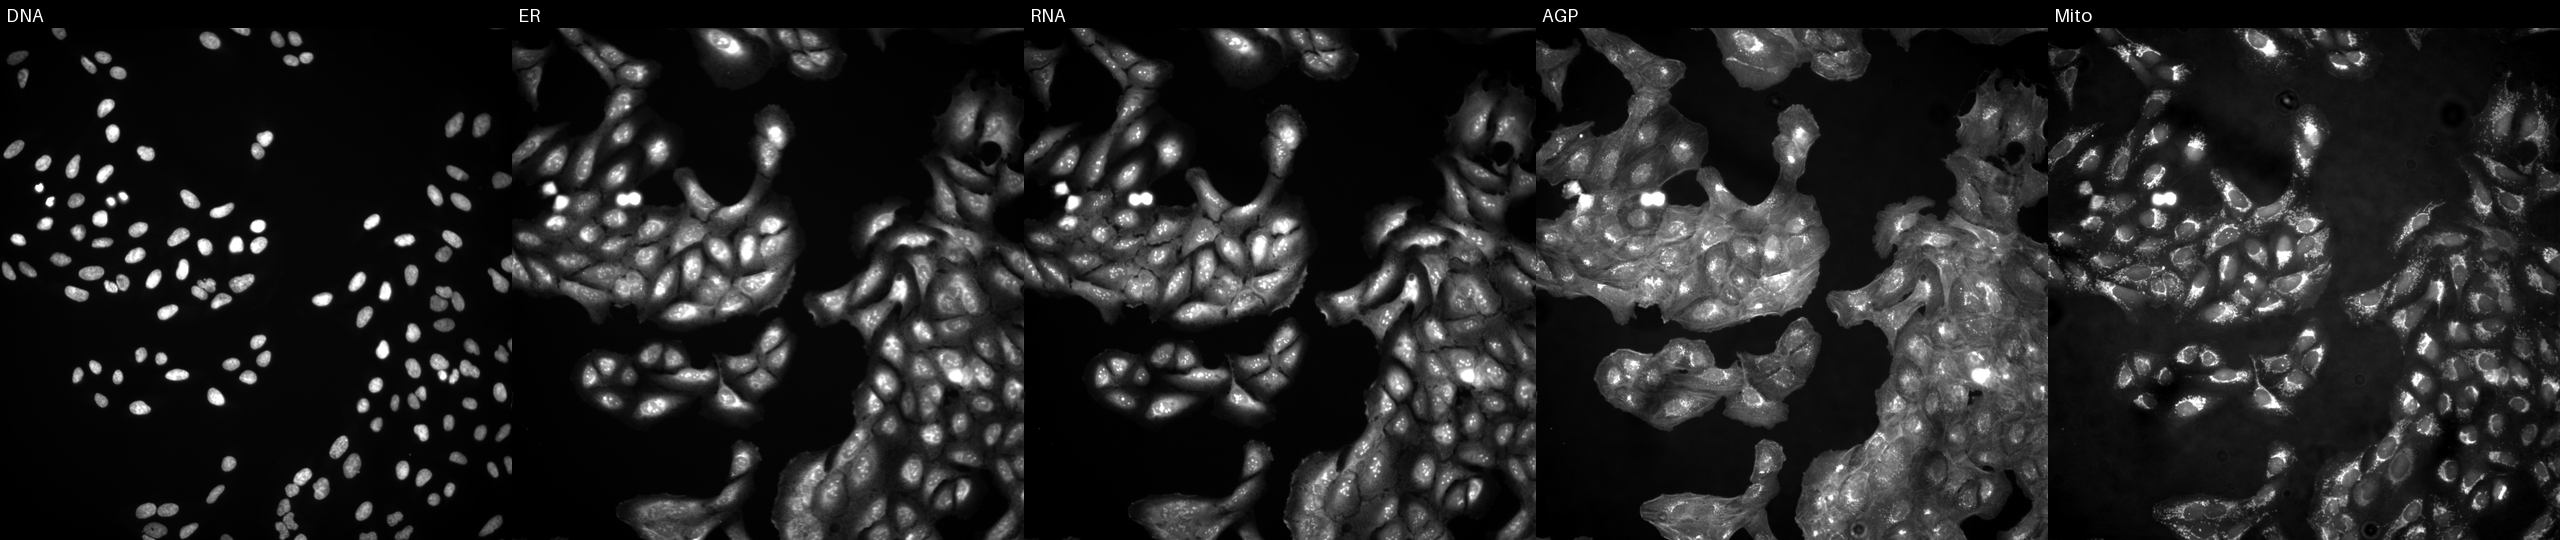
U2OS cells, Cell Painting assay, in an empty control well (no perturbation). The five panels, left to right, show DNA (nuclei); ER (endoplasmic reticulum); RNA (nucleoli and cytoplasmic RNA); AGP (actin cytoskeleton, Golgi, and plasma membrane); Mito (mitochondria). Each panel is percentile-stretched 16-bit fluorescence. Source 4, plate BR00123946, well B11.